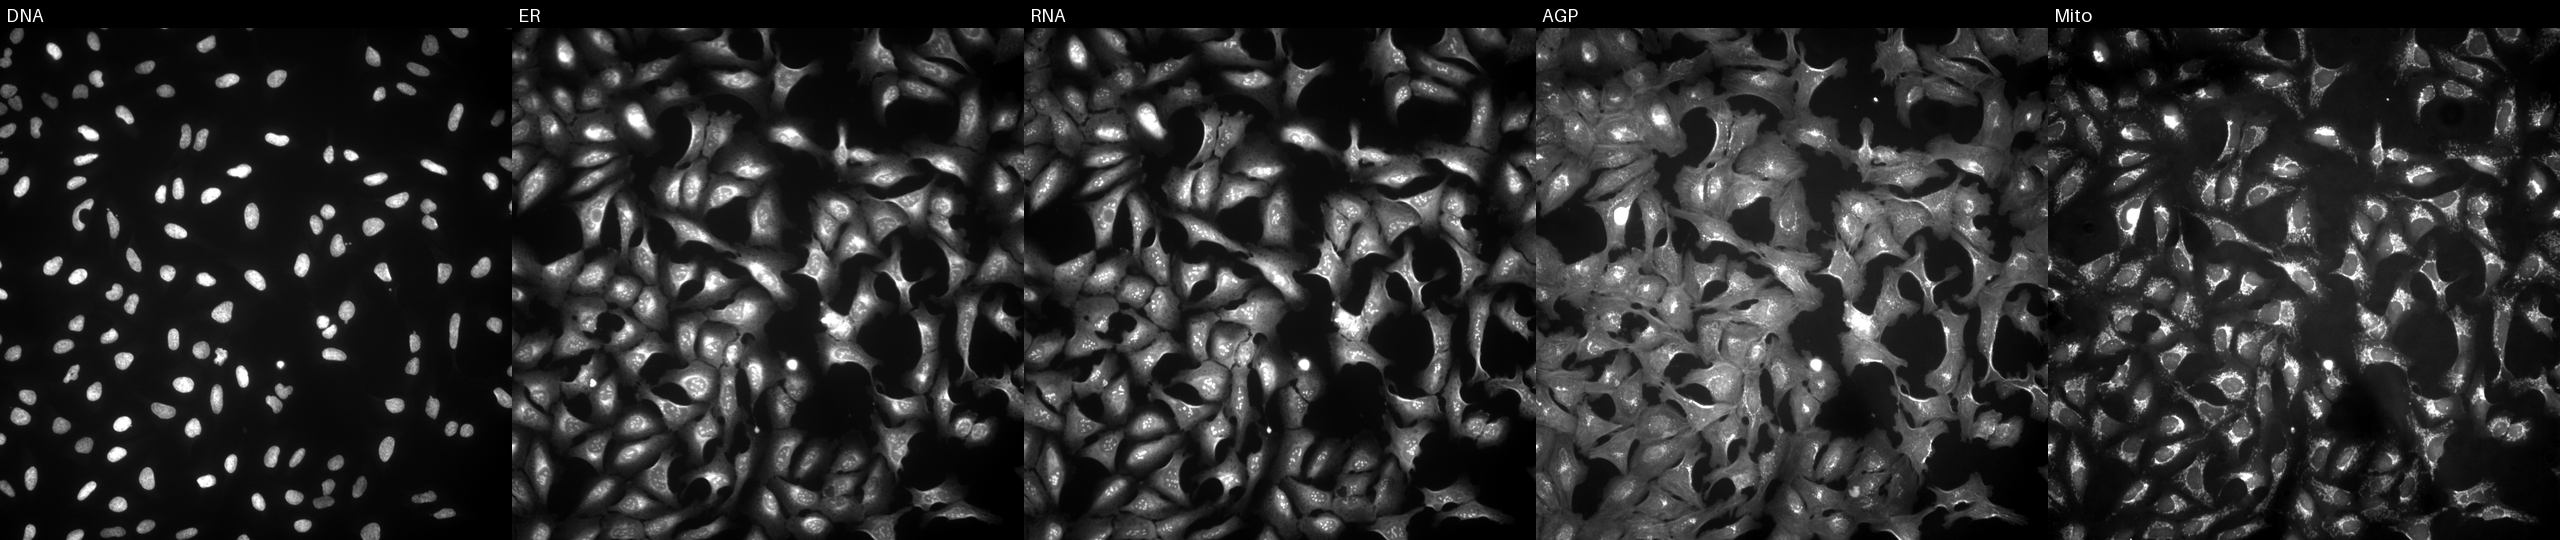
The five panels, left to right, show Hoechst 33342, concanavalin A, SYTO 14, phalloidin and WGA, MitoTracker. U2OS osteosarcoma cells overexpressing TTLL6 via ORF transduction (JUMP id JCP2022_912597). Cell Painting assay, JUMP-CP dataset. Source 4, plate BR00123506, well B08.